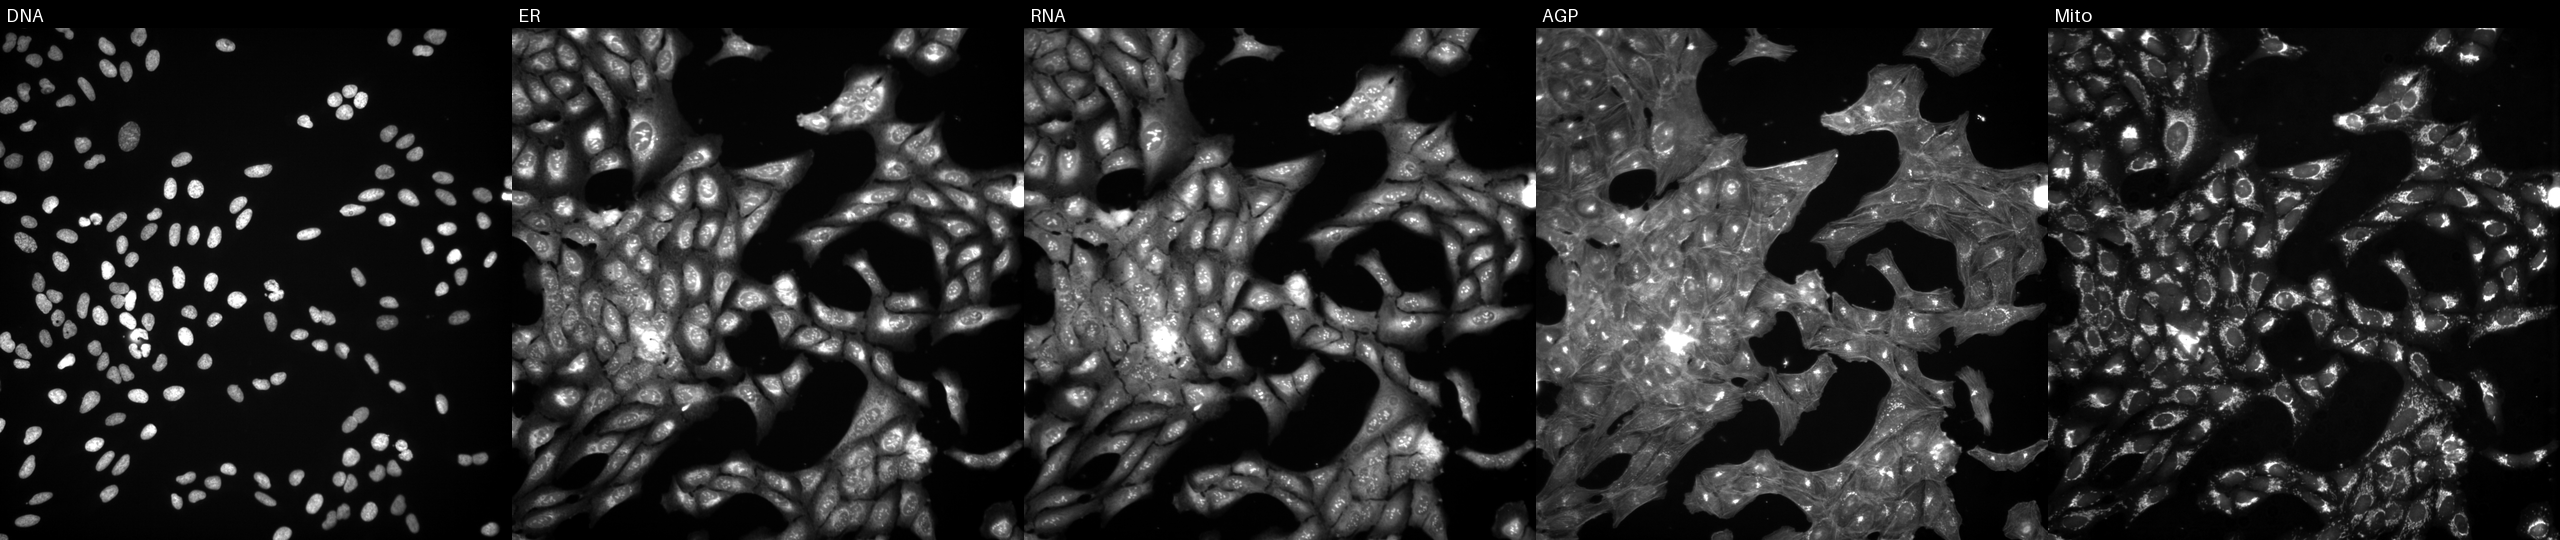
This image strip shows the five Cell Painting channels for a single field of U2OS cells perturbed with a small-molecule compound (JUMP id JCP2022_107383). From left to right: Hoechst 33342, concanavalin A, SYTO 14, phalloidin and WGA, MitoTracker. Source 3, plate BR5867a3, well O04.